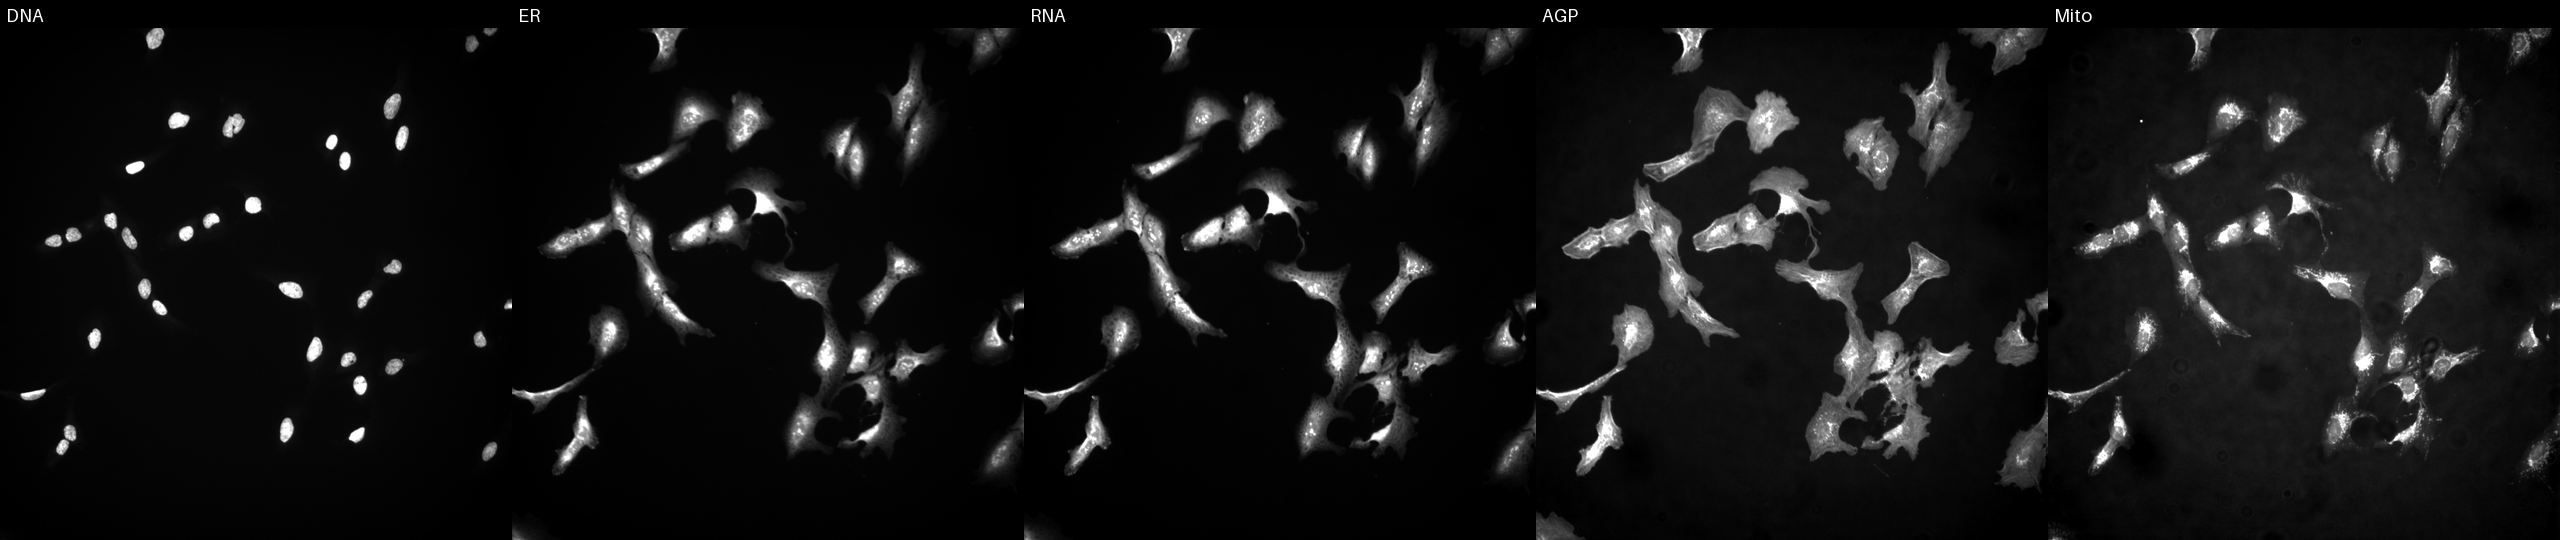
Five-channel Cell Painting image of U2OS cells transduced with an ORF construct for LAMTOR2 (JUMP id JCP2022_902858). Channels (left→right): DNA (nuclei); ER (endoplasmic reticulum); RNA (nucleoli and cytoplasmic RNA); AGP (actin cytoskeleton, Golgi, and plasma membrane); Mito (mitochondria).